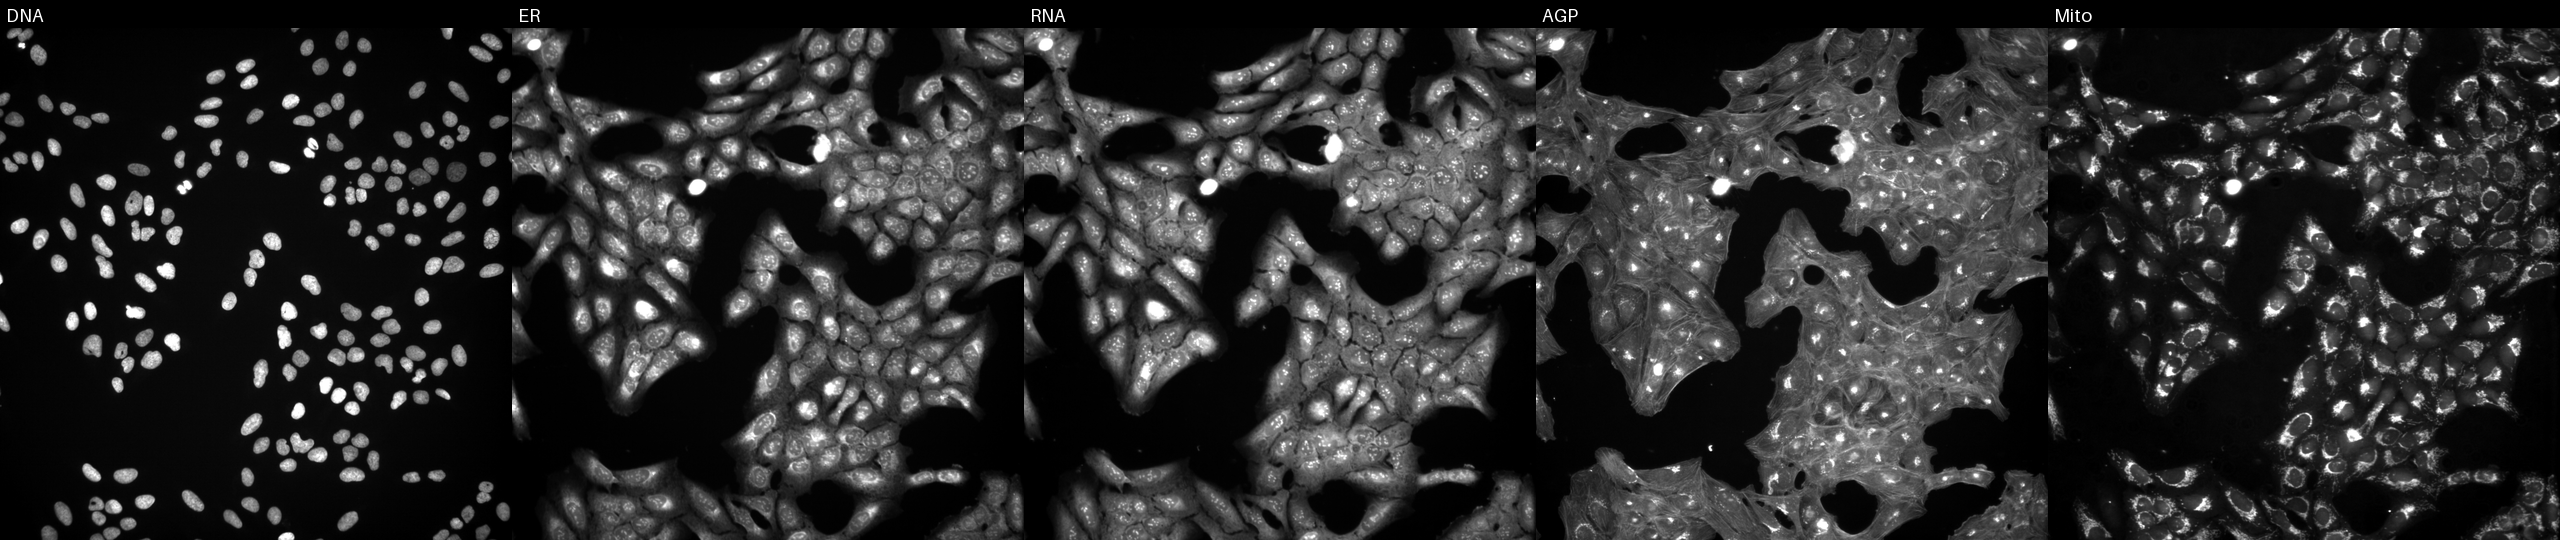
JUMP Cell Painting — COMPOUND plate. U2OS cells exposed to a small-molecule compound (InChIKey SJMRASAWQHHYQG-UHFFFAOYSA-N) (JUMP id JCP2022_083648). Panels show, left to right, DNA, ER, RNA, AGP, and Mito.